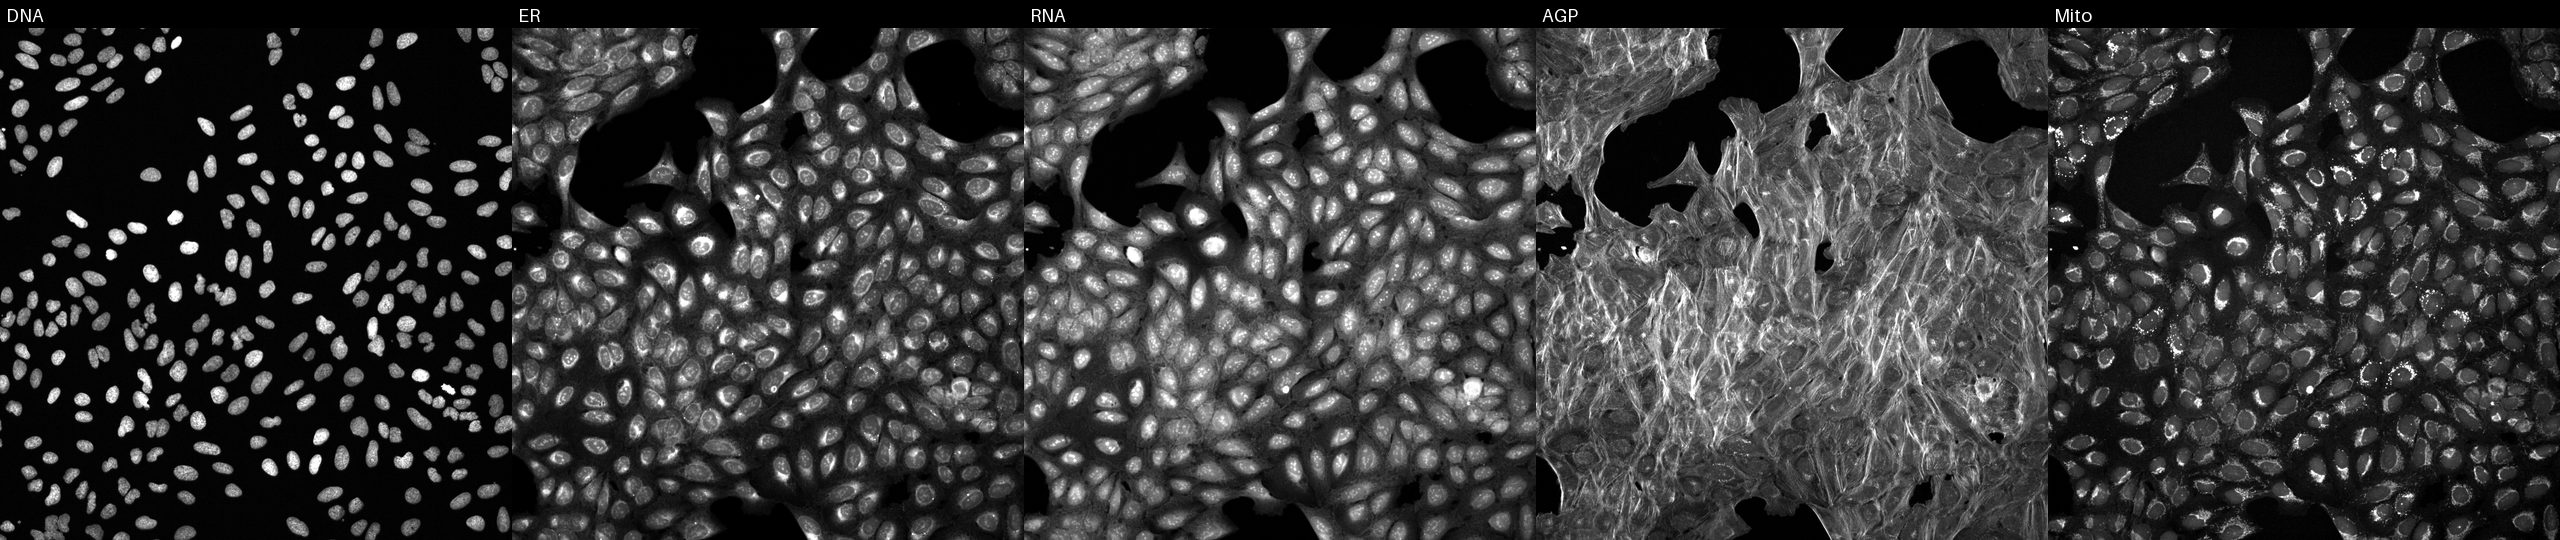
JUMP Cell Painting — COMPOUND plate. U2OS cells perturbed with a small-molecule compound (InChIKey UTTDDUCILSANRN-UHFFFAOYSA-N) (JUMP id JCP2022_091498). Channels (left→right): DNA, ER, RNA, AGP, and Mito.